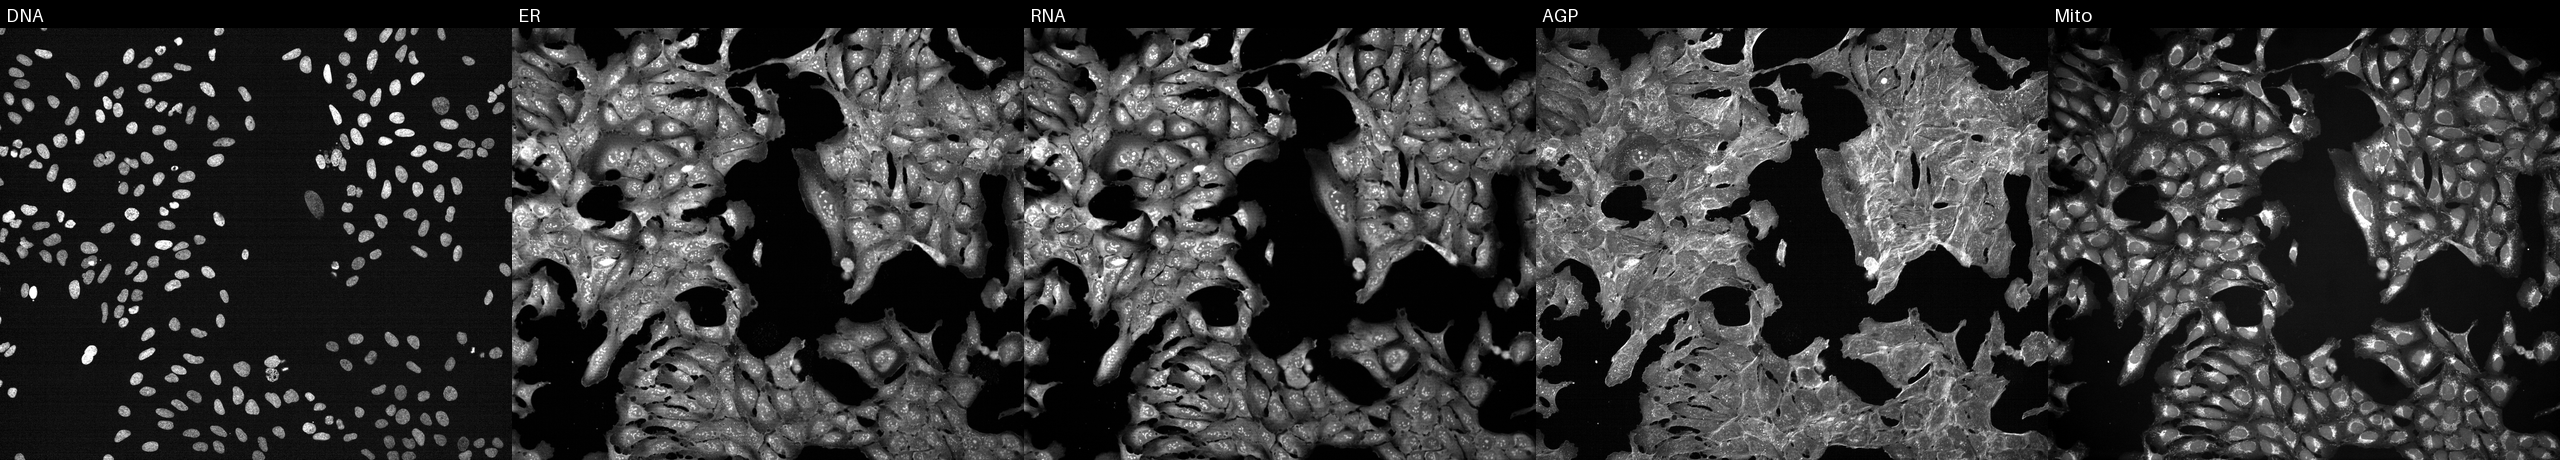
JUMP Cell Painting — TARGET2 plate. U2OS cells exposed to a small-molecule compound (InChIKey IFIUFCJFLGCQPH-UHFFFAOYSA-N). The five panels, left to right, show DNA (nuclei); ER (endoplasmic reticulum); RNA (nucleoli and cytoplasmic RNA); AGP (actin cytoskeleton, Golgi, and plasma membrane); Mito (mitochondria).